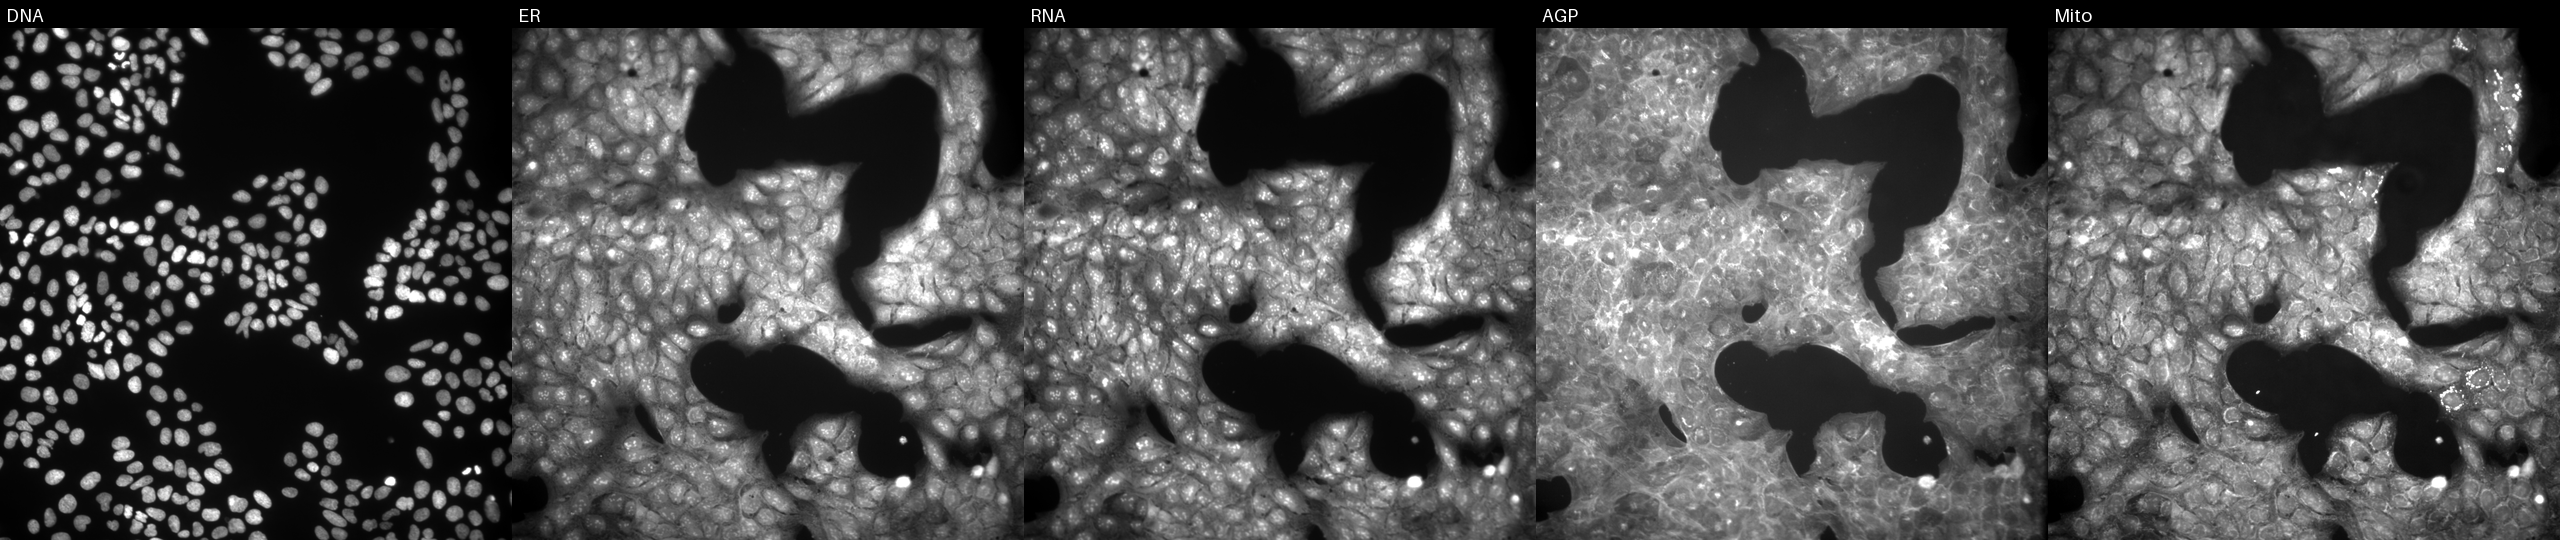
U2OS cells, Cell Painting assay, treated with a small-molecule compound. The five panels, left to right, show DNA (nuclei); ER (endoplasmic reticulum); RNA (nucleoli and cytoplasmic RNA); AGP (actin cytoskeleton, Golgi, and plasma membrane); Mito (mitochondria). Each panel is percentile-stretched 16-bit fluorescence.